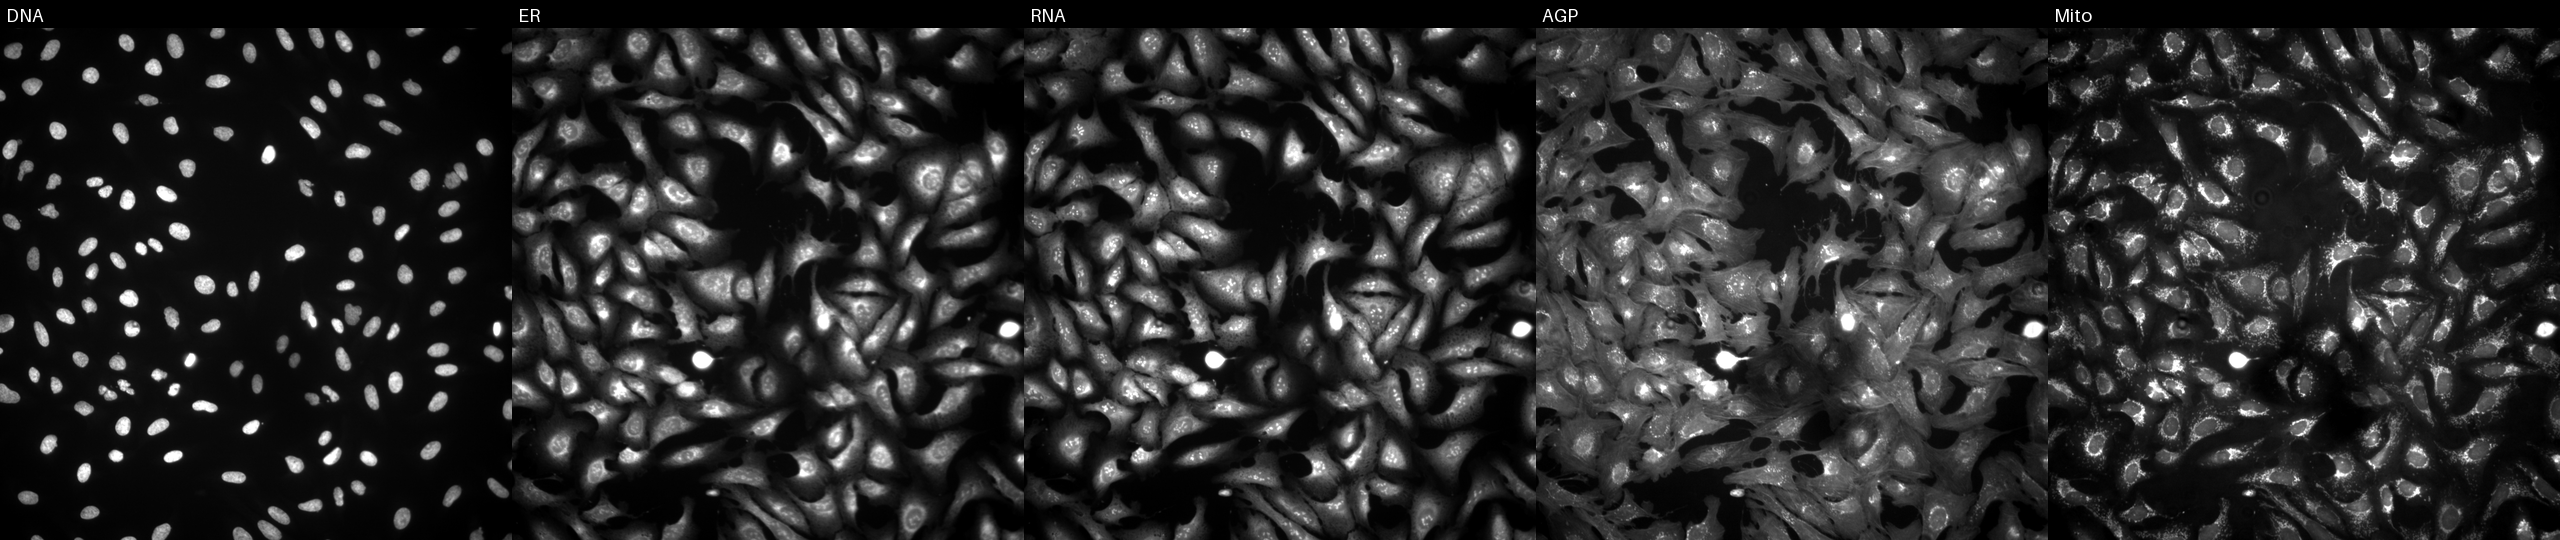
Five-channel Cell Painting image of U2OS cells overexpressing PRICKLE1 via ORF transduction (JUMP id JCP2022_904649). Channels (left→right): DNA, ER, RNA, AGP, and Mito.